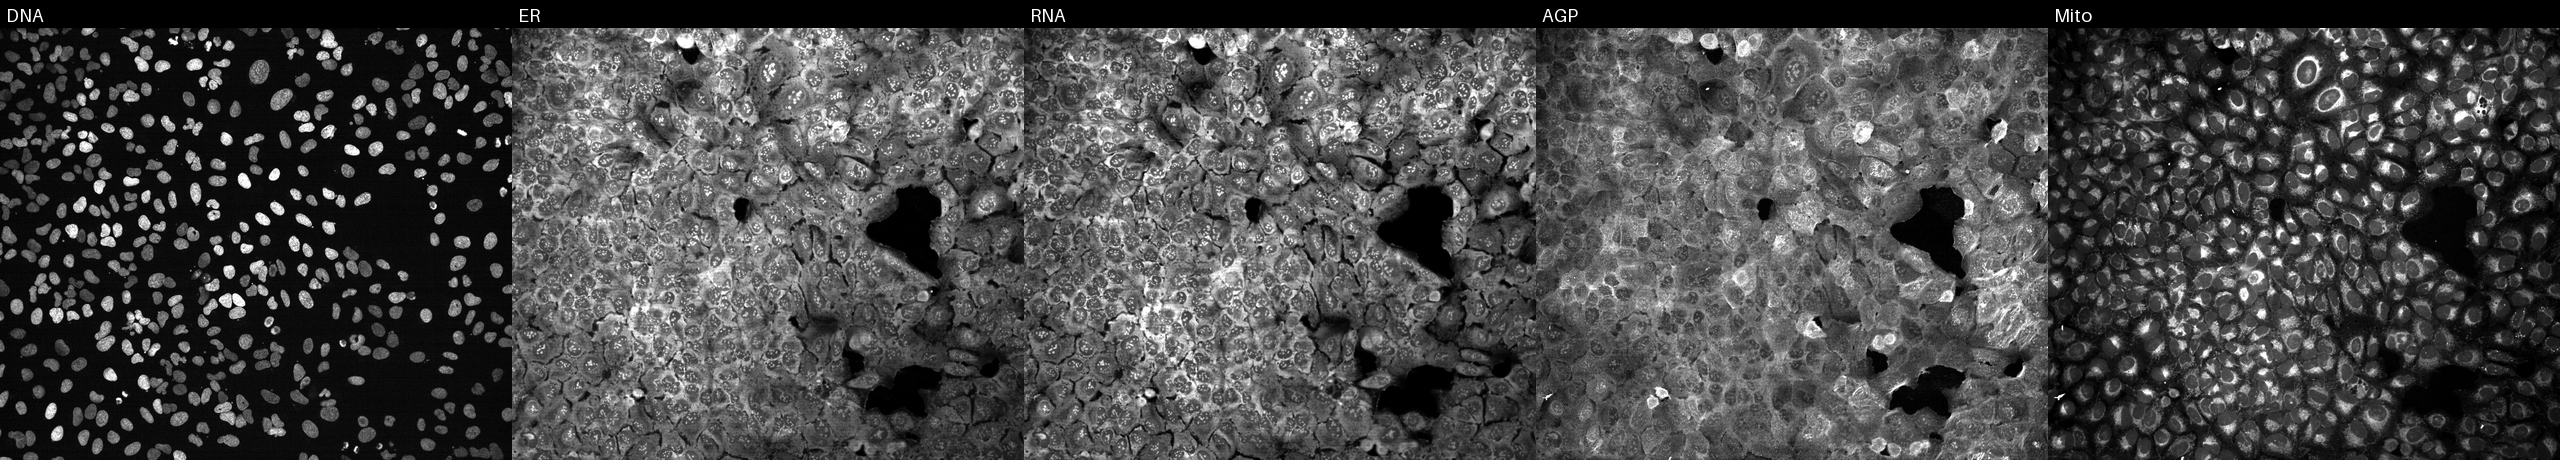
U2OS cells, Cell Painting assay, CRISPR-edited to disrupt ADH1C (JUMP id JCP2022_800257). The five panels, left to right, show DNA, ER, RNA, AGP, and Mito. Each panel is percentile-stretched 16-bit fluorescence. Source 13, plate CP-CC9-R2-01, well M17.